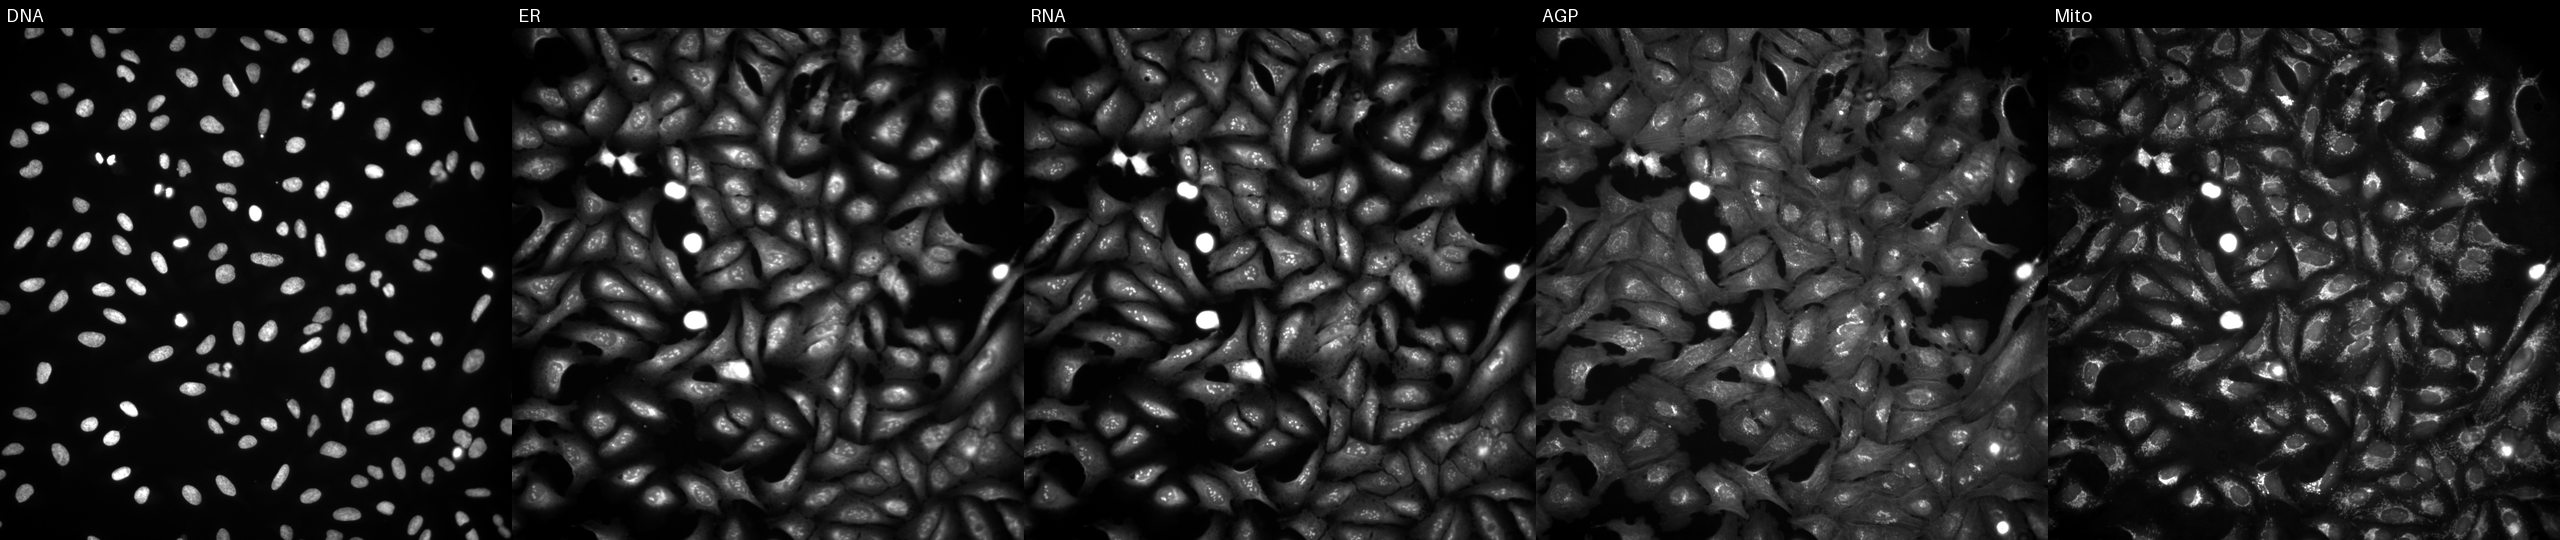
U2OS cells, Cell Painting assay, in an empty control well (no perturbation). From left to right: DNA (nuclei); ER (endoplasmic reticulum); RNA (nucleoli and cytoplasmic RNA); AGP (actin cytoskeleton, Golgi, and plasma membrane); Mito (mitochondria). Each panel is percentile-stretched 16-bit fluorescence. Source 4, plate BR00124787, well P21.